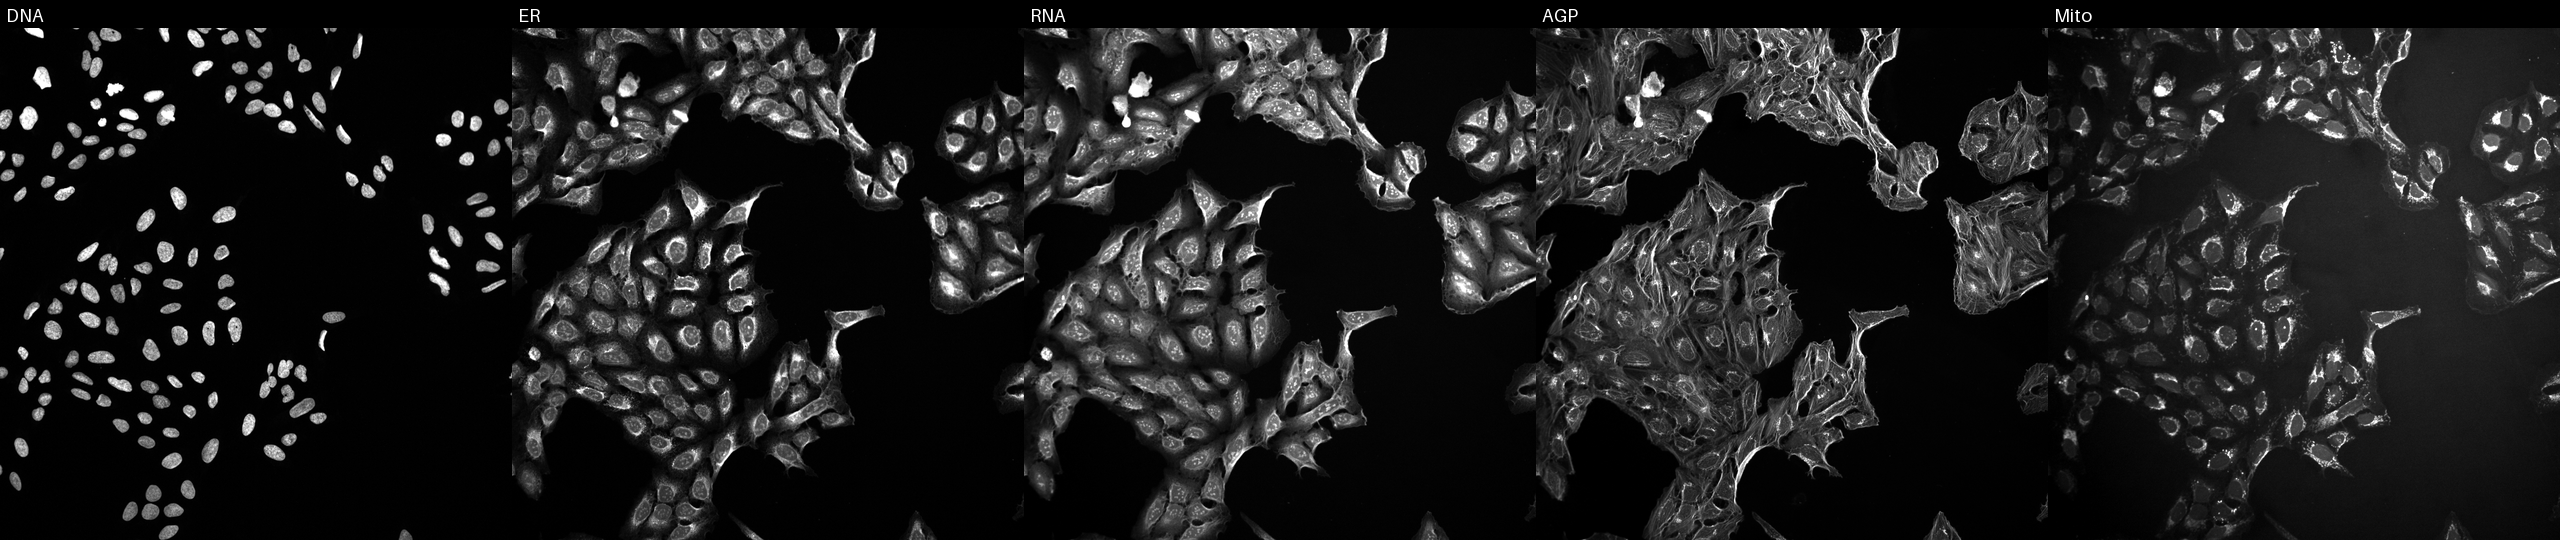
JUMP Cell Painting — COMPOUND plate. U2OS cells perturbed with a small-molecule compound. The five panels, left to right, show Hoechst 33342, concanavalin A, SYTO 14, phalloidin and WGA, MitoTracker.